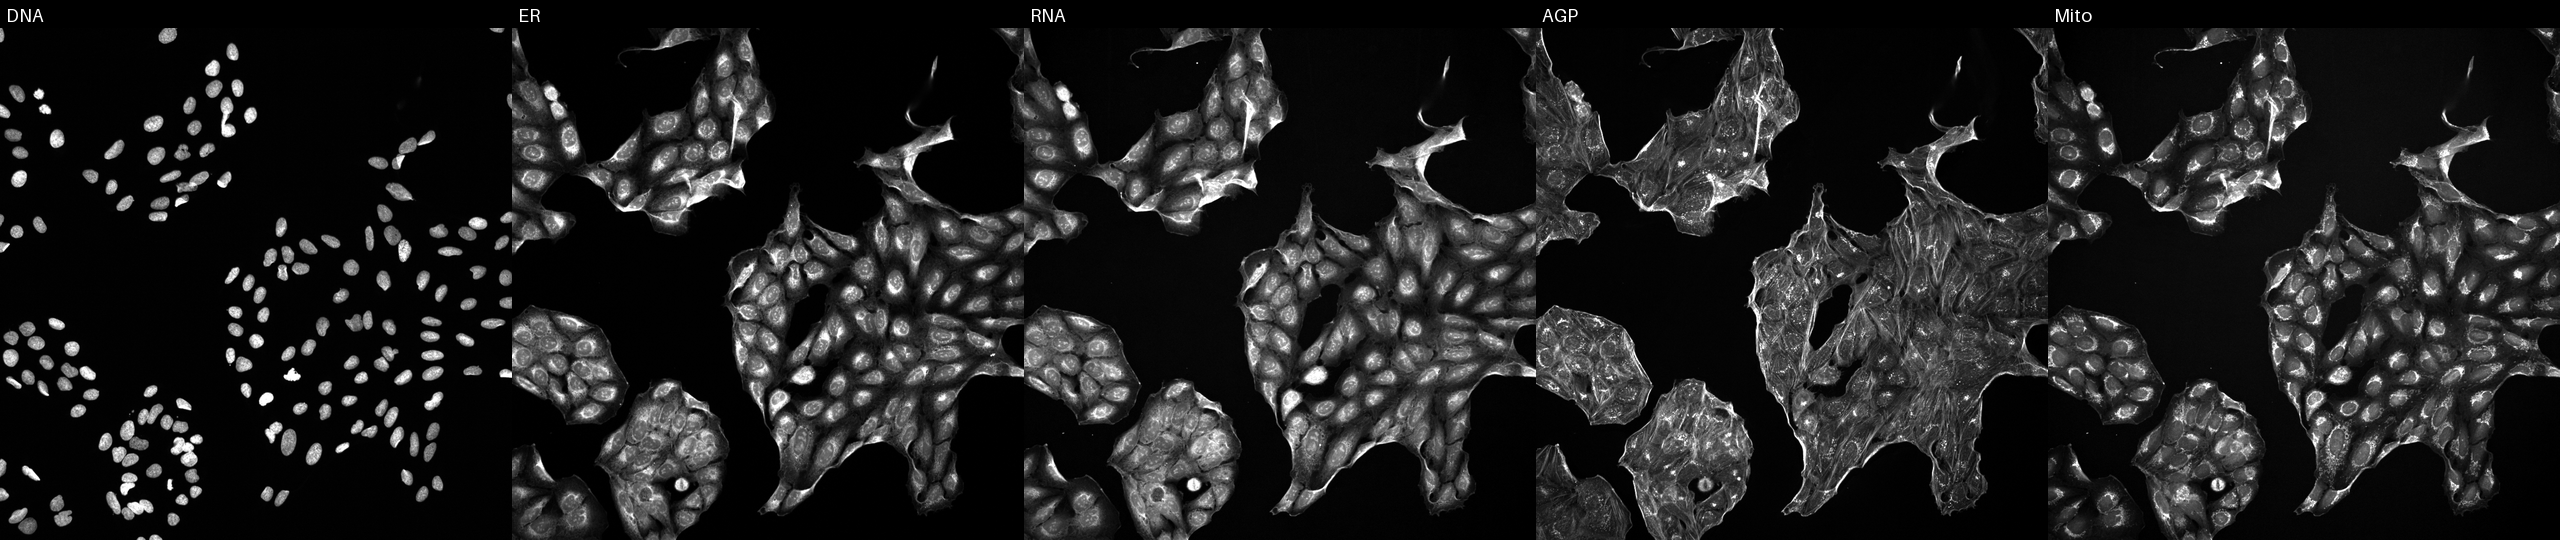
U2OS cells, Cell Painting assay, exposed to a small-molecule compound (InChIKey DJKJVWJQAVGLHJ-UHFFFAOYSA-N) [SMILES: N=c1nc(N2CCNCC2)c2c([nH]1)C1=C(CC2)OC2CCCCC12] (JUMP id JCP2022_016288). The five panels, left to right, show DNA (nuclei); ER (endoplasmic reticulum); RNA (nucleoli and cytoplasmic RNA); AGP (actin cytoskeleton, Golgi, and plasma membrane); Mito (mitochondria). Each panel is percentile-stretched 16-bit fluorescence. Source 5, plate ACPJUM012, well A11.